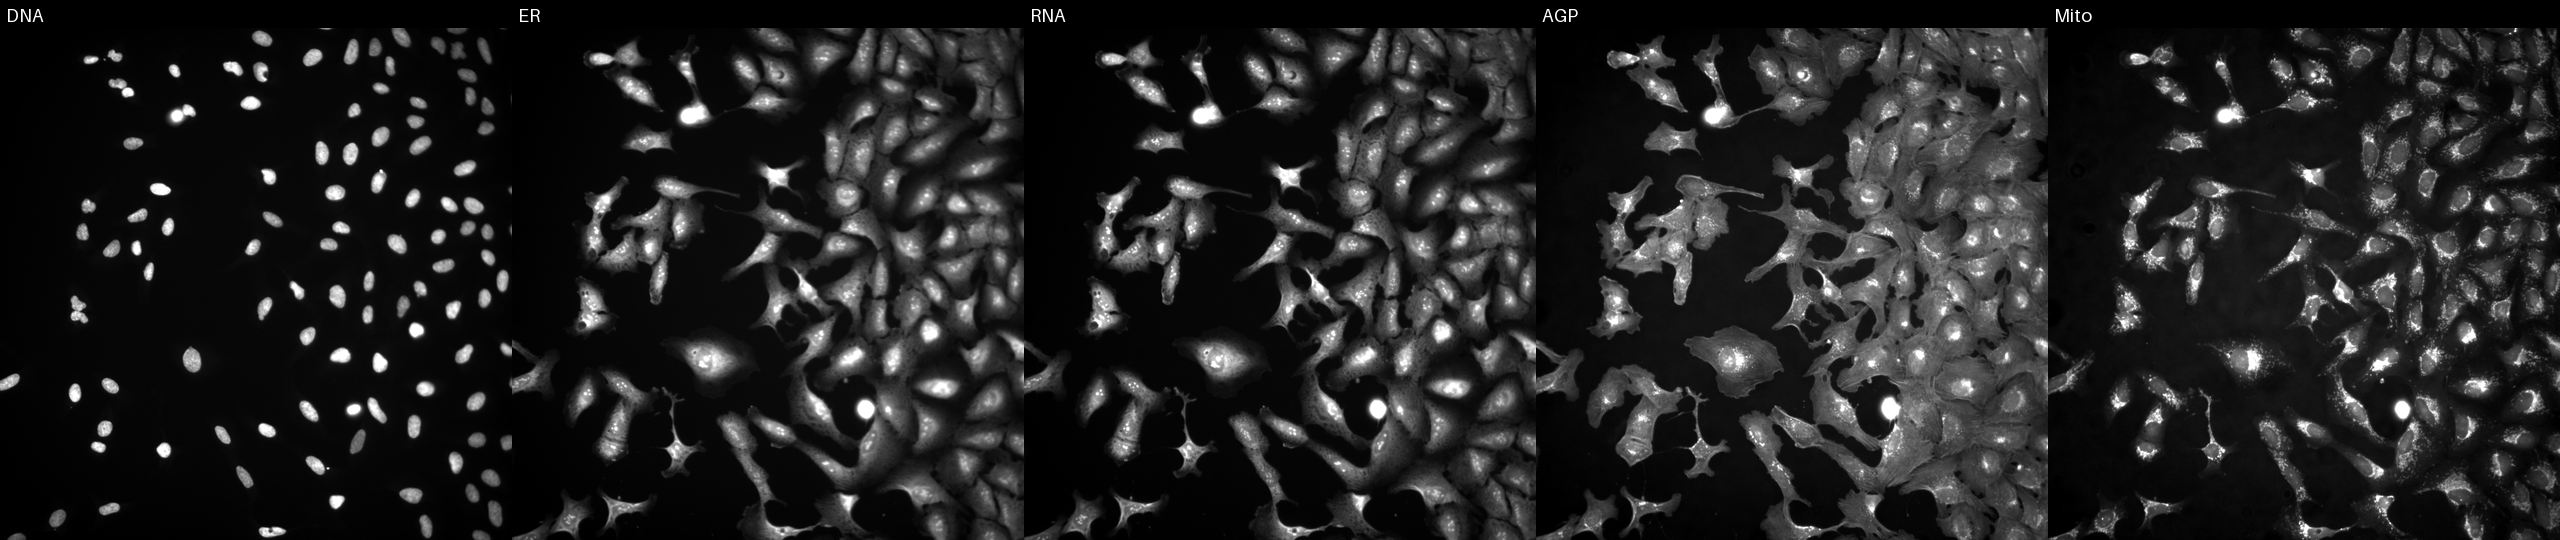
This image strip shows the five Cell Painting channels for a single field of U2OS cells untreated (empty-well control) (JUMP id JCP2022_999999). Channels (left→right): DNA, ER, RNA, AGP, and Mito.